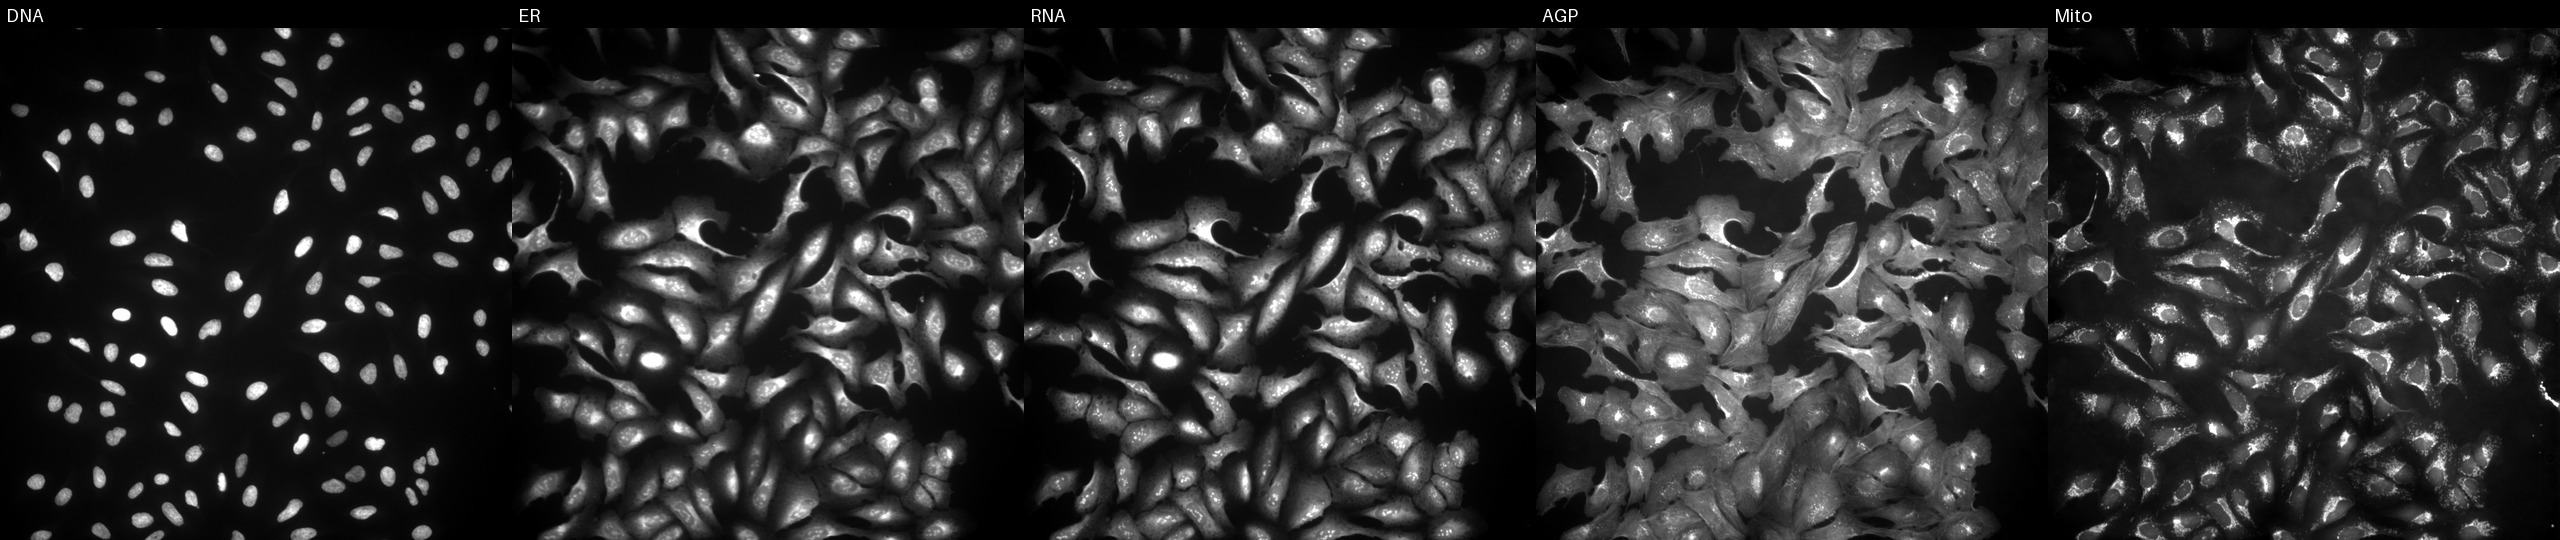
This image strip shows the five Cell Painting channels for a single field of U2OS cells transduced with an ORF construct for VAT1L (JUMP id JCP2022_903606). Panels show, left to right, Hoechst 33342, concanavalin A, SYTO 14, phalloidin and WGA, MitoTracker. Source 4, plate BR00123506, well D04.